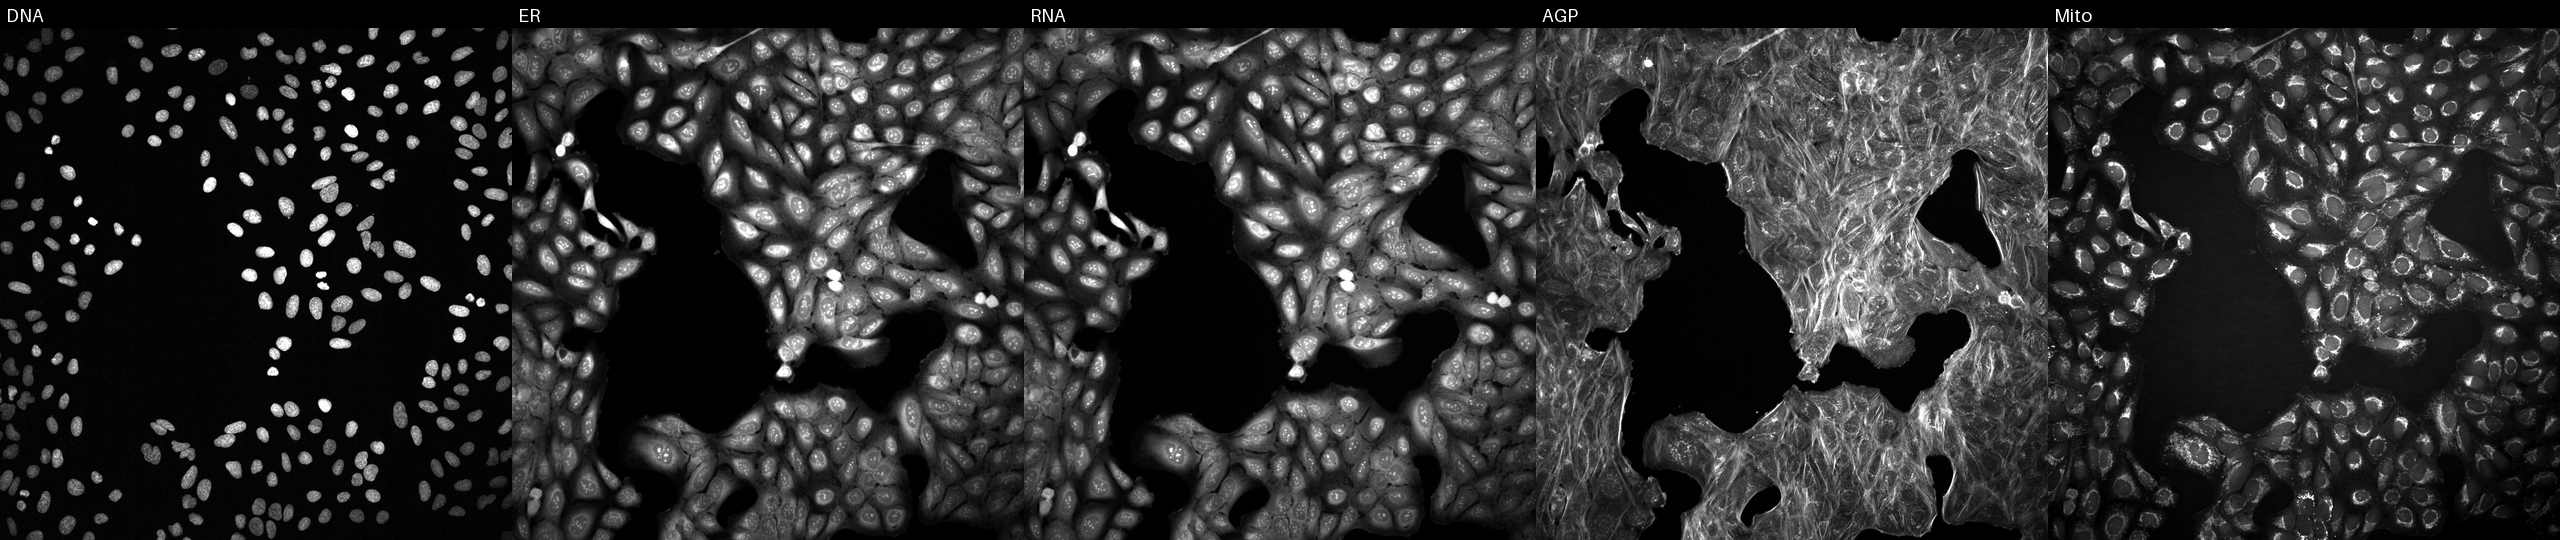
This image strip shows the five Cell Painting channels for a single field of U2OS cells exposed to a small-molecule compound (InChIKey FZMQADBJHYOBEO-UHFFFAOYSA-N). The five panels, left to right, show DNA (nuclei); ER (endoplasmic reticulum); RNA (nucleoli and cytoplasmic RNA); AGP (actin cytoskeleton, Golgi, and plasma membrane); Mito (mitochondria). Source 2, plate 1053601763, well G20.